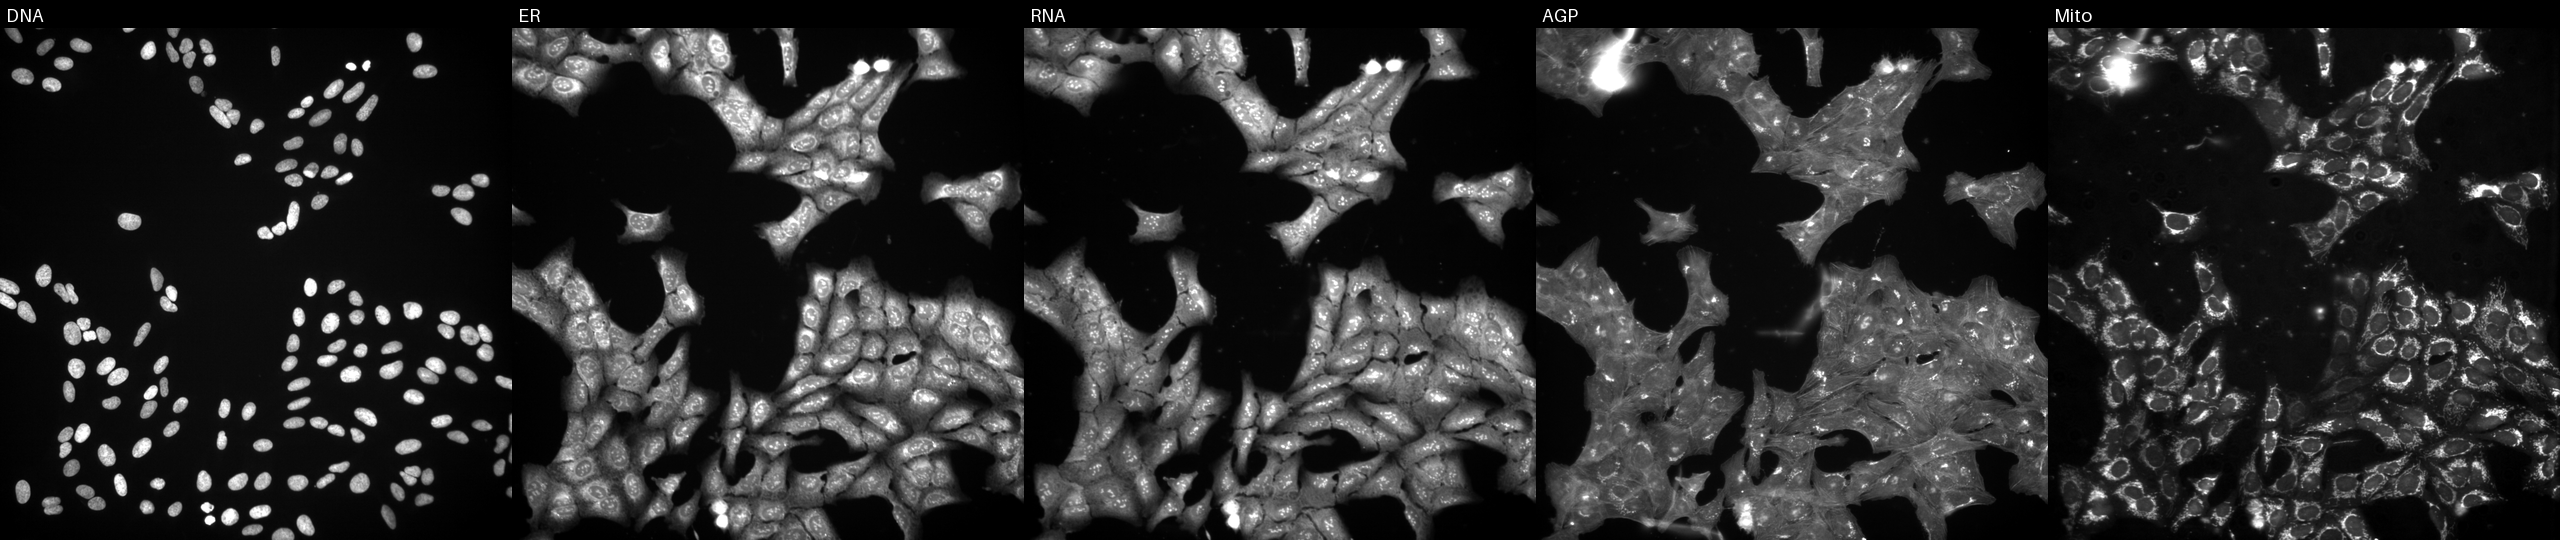
This image strip shows the five Cell Painting channels for a single field of U2OS cells perturbed with a small-molecule compound (InChIKey BLVQHYHDYFTPDV-UHFFFAOYSA-N). The five panels, left to right, show Hoechst 33342, concanavalin A, SYTO 14, phalloidin and WGA, MitoTracker.